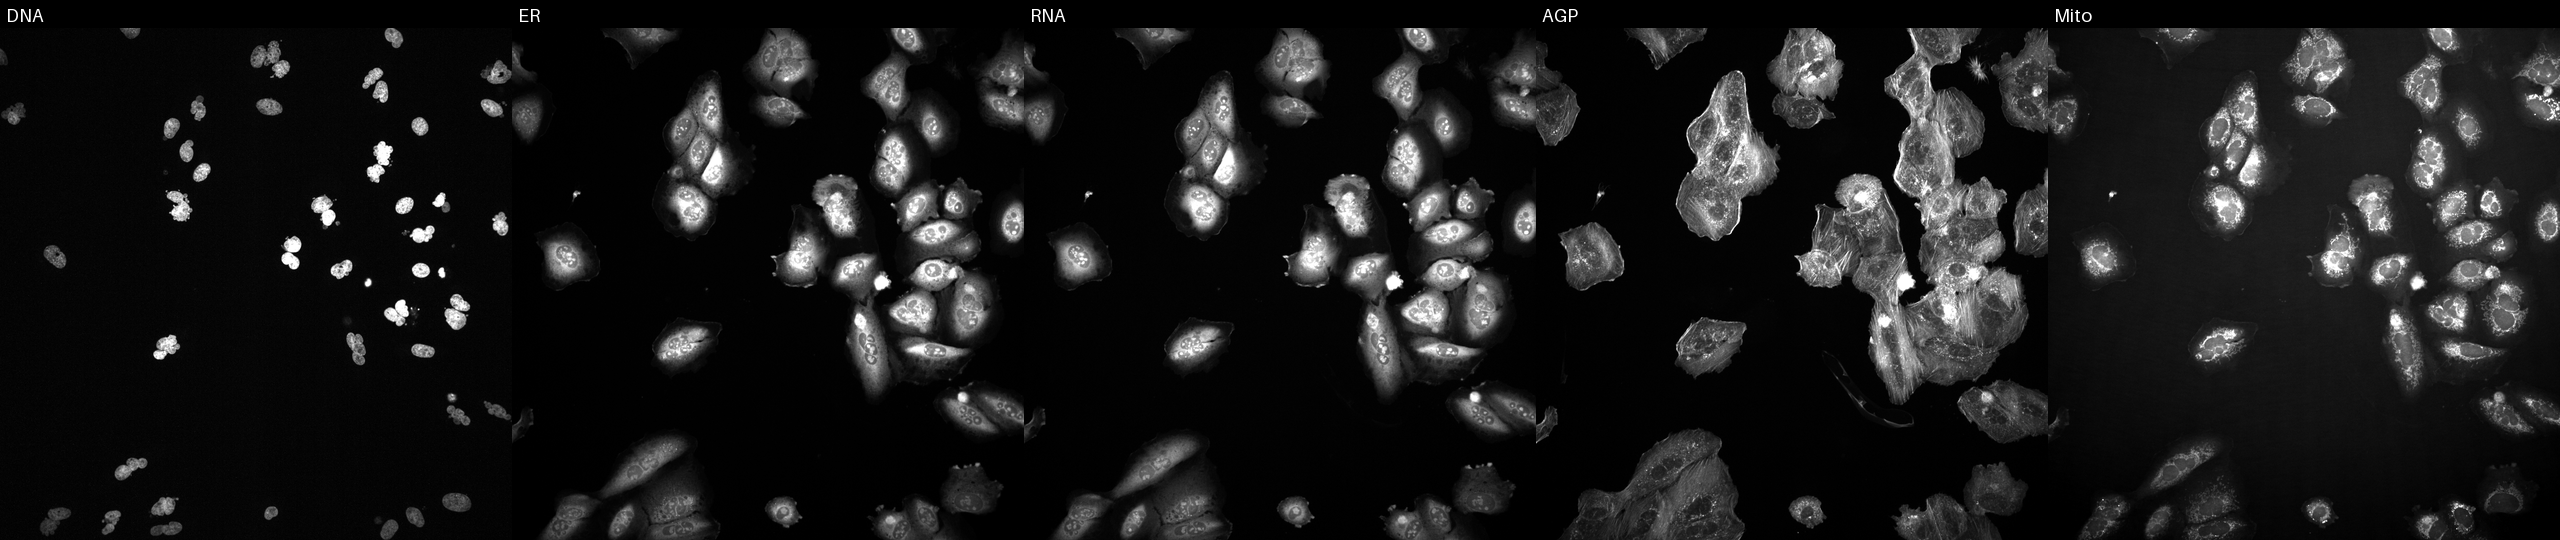
The five panels, left to right, show DNA (nuclei); ER (endoplasmic reticulum); RNA (nucleoli and cytoplasmic RNA); AGP (actin cytoskeleton, Golgi, and plasma membrane); Mito (mitochondria). U2OS osteosarcoma cells exposed to a small-molecule compound (InChIKey CMYHZFCJPORPHY-UHFFFAOYSA-N) (JUMP id JCP2022_012198). Cell Painting assay, JUMP-CP dataset.